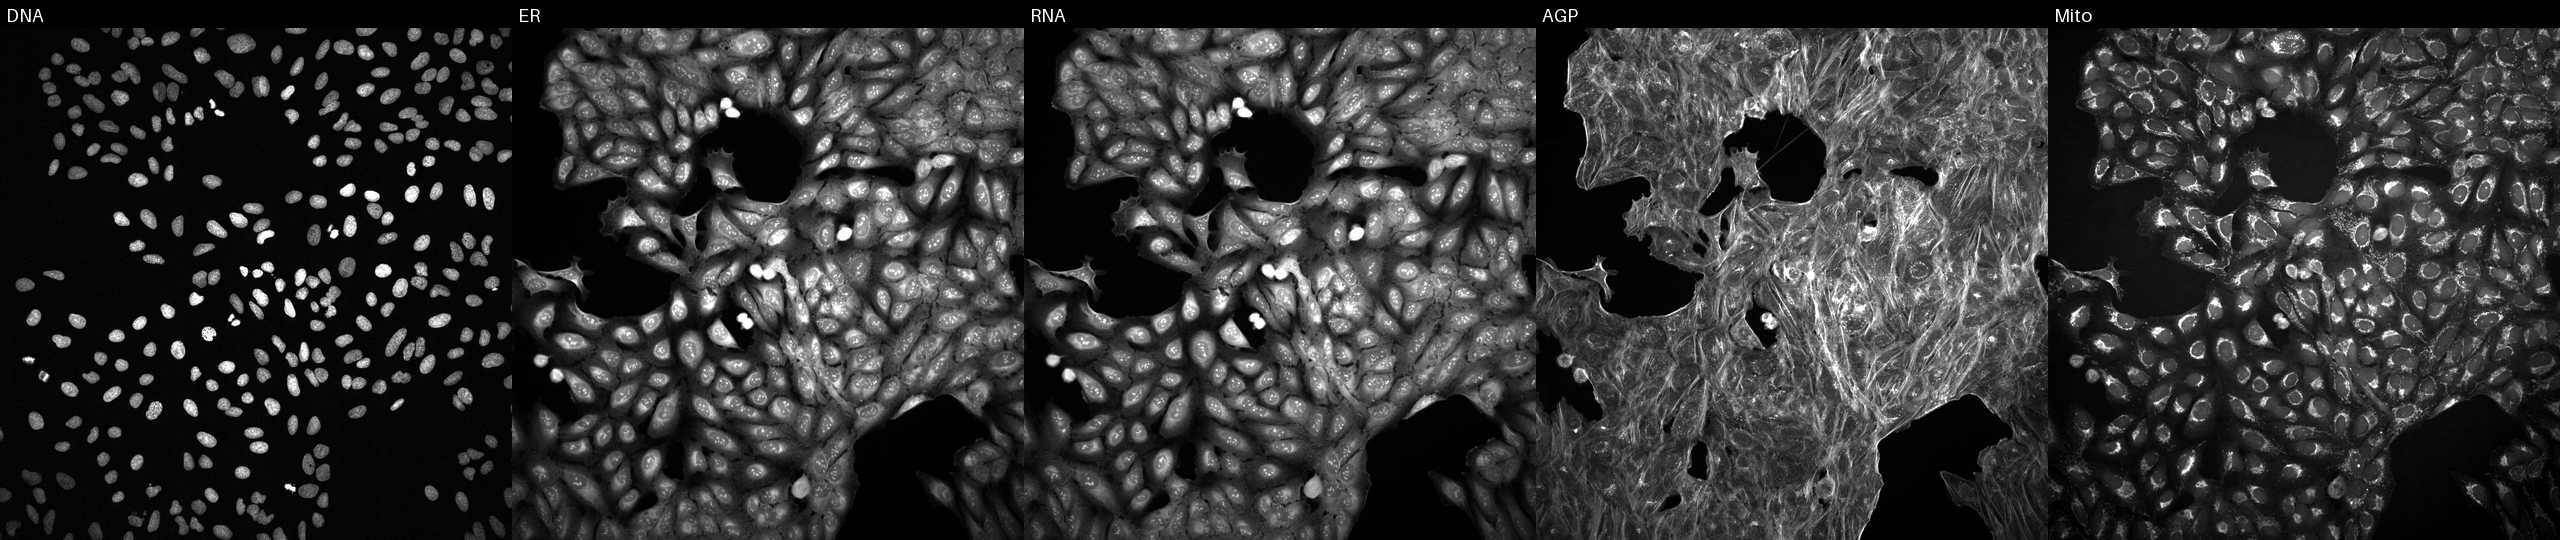
JUMP Cell Painting — COMPOUND plate. U2OS cells perturbed with a small-molecule compound (JUMP id JCP2022_006610). Panels show, left to right, DNA, ER, RNA, AGP, and Mito.